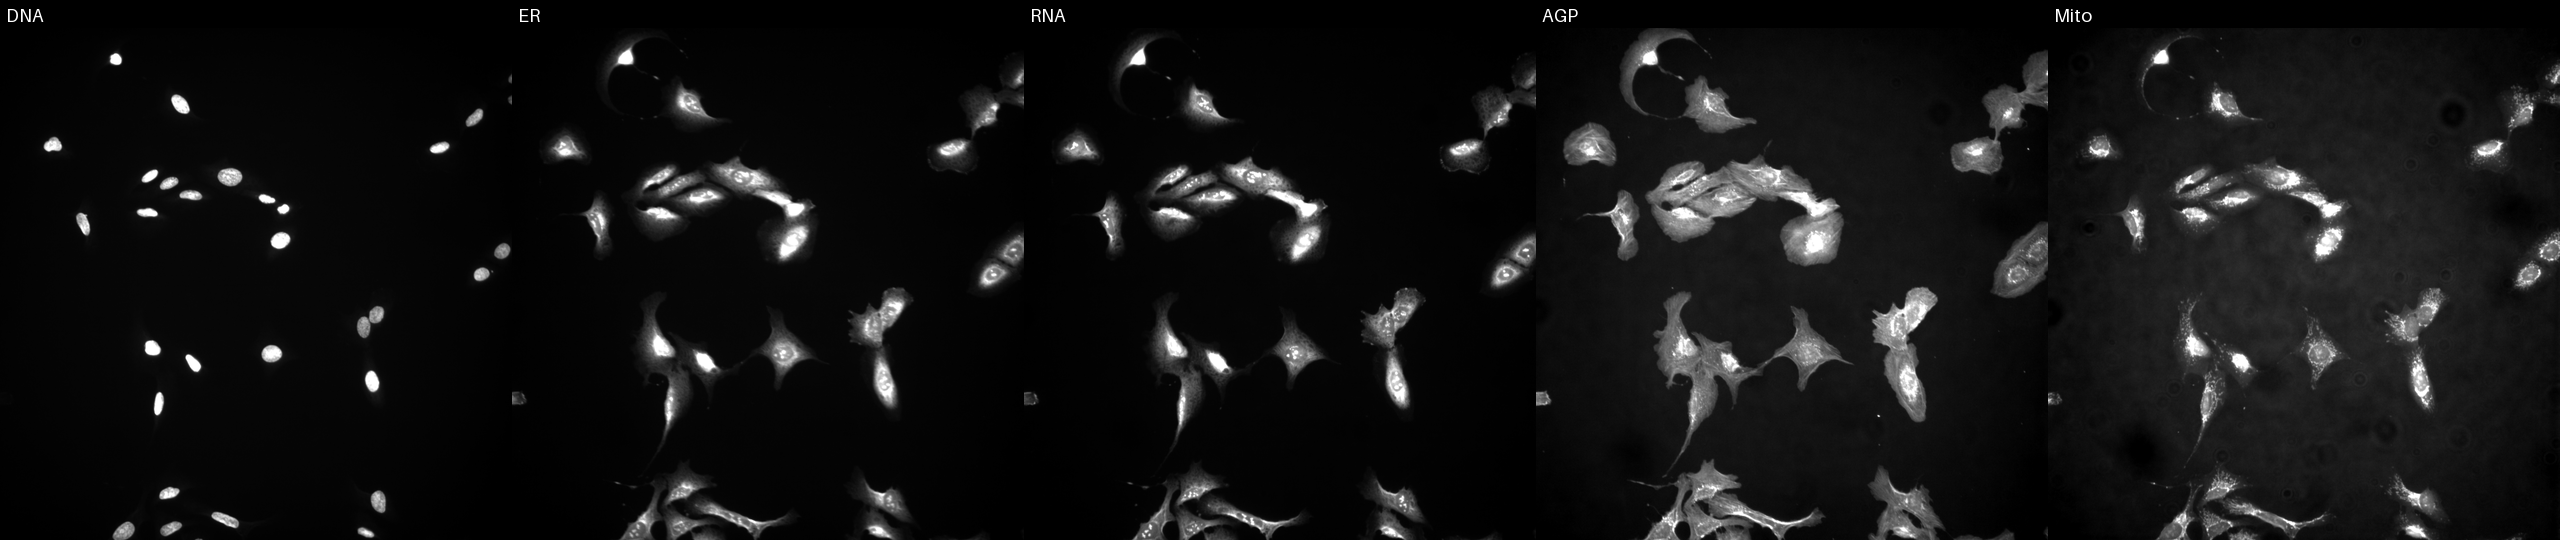
High-content fluorescence microscopy (Cell Painting). Cell line: U2OS. Perturbation: expressing HcRed (ORF negative control) (JUMP id JCP2022_915129). Panels show, left to right, Hoechst 33342, concanavalin A, SYTO 14, phalloidin and WGA, MitoTracker.